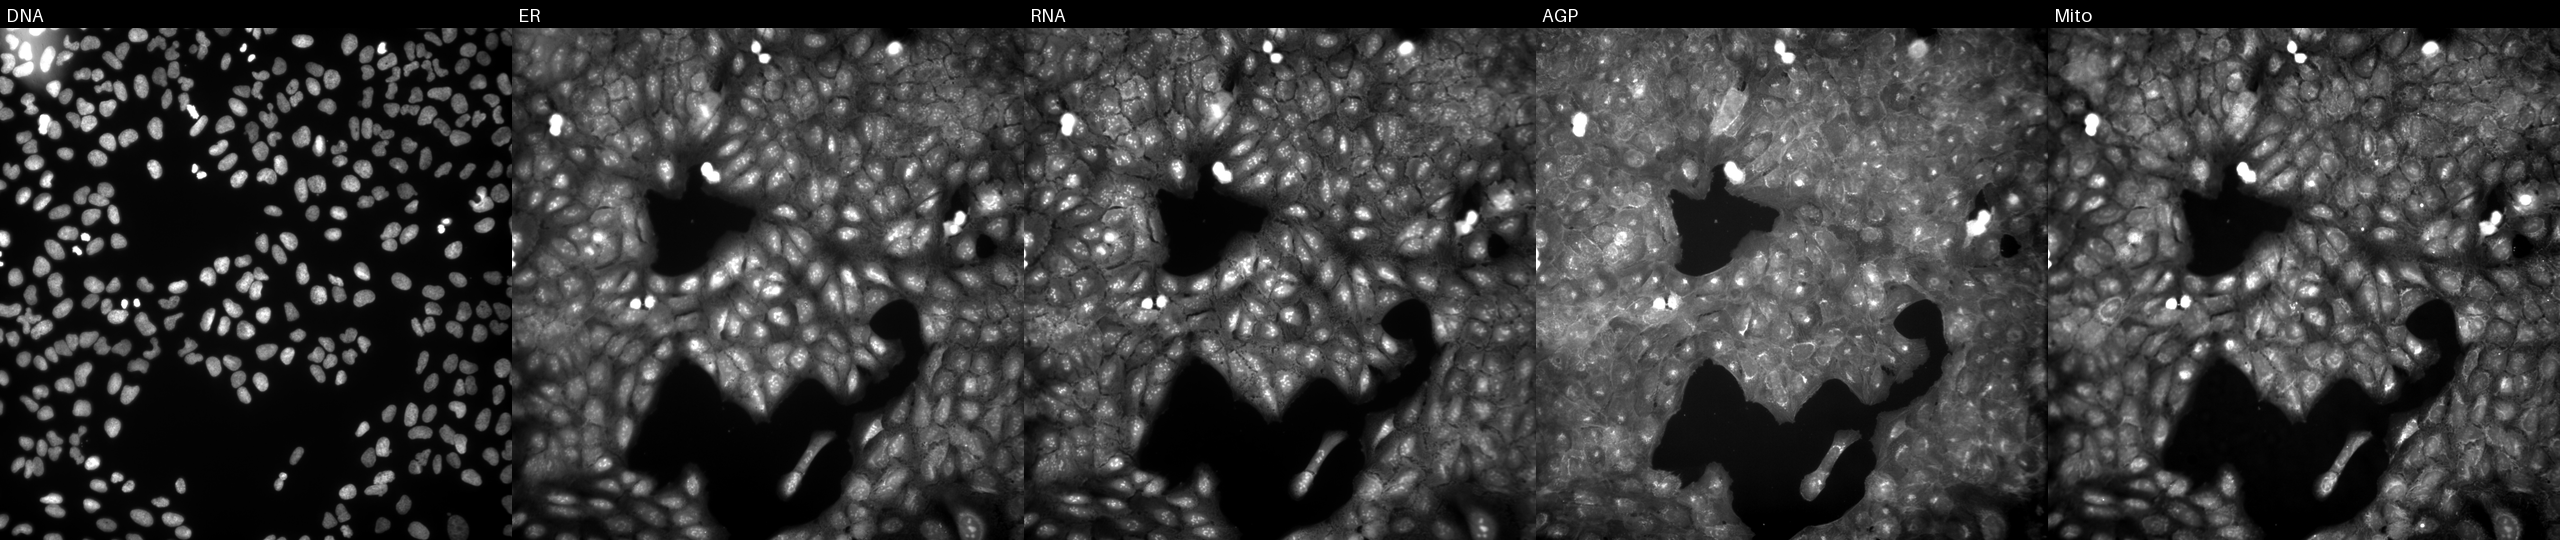
U2OS cells, Cell Painting assay, exposed to a small-molecule compound (InChIKey ZBTNOACUEZNVOJ-UHFFFAOYSA-N). Panels show, left to right, DNA, ER, RNA, AGP, and Mito. Each panel is percentile-stretched 16-bit fluorescence. Source 9, plate GR00003382, well H42.